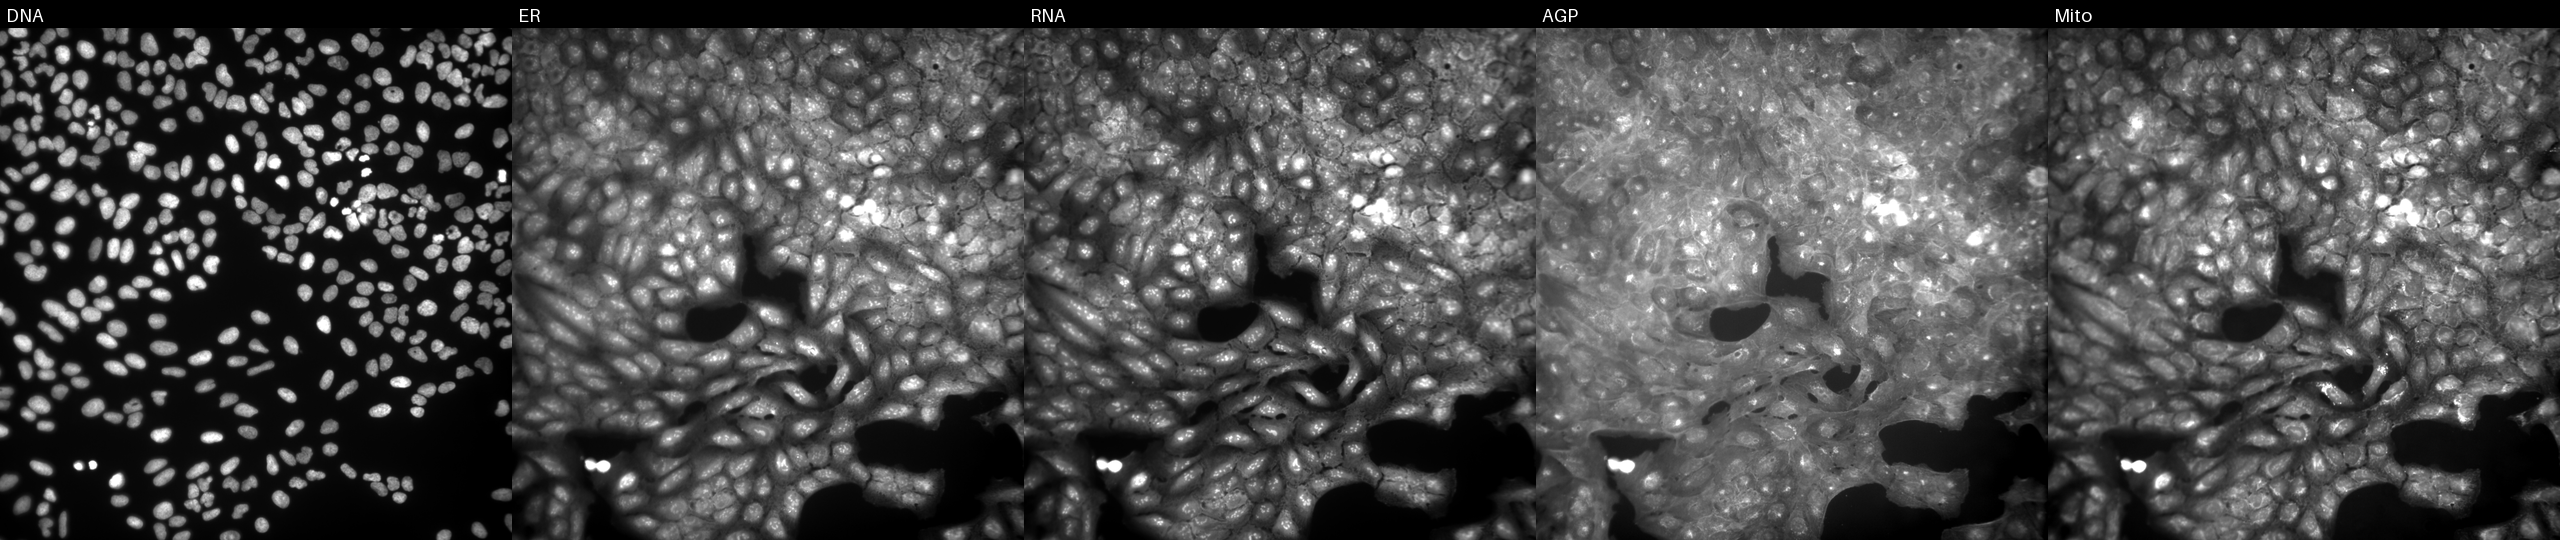
JUMP Cell Painting — COMPOUND plate. U2OS cells exposed to a small-molecule compound (JUMP id JCP2022_016813). Panels show, left to right, Hoechst 33342, concanavalin A, SYTO 14, phalloidin and WGA, MitoTracker.